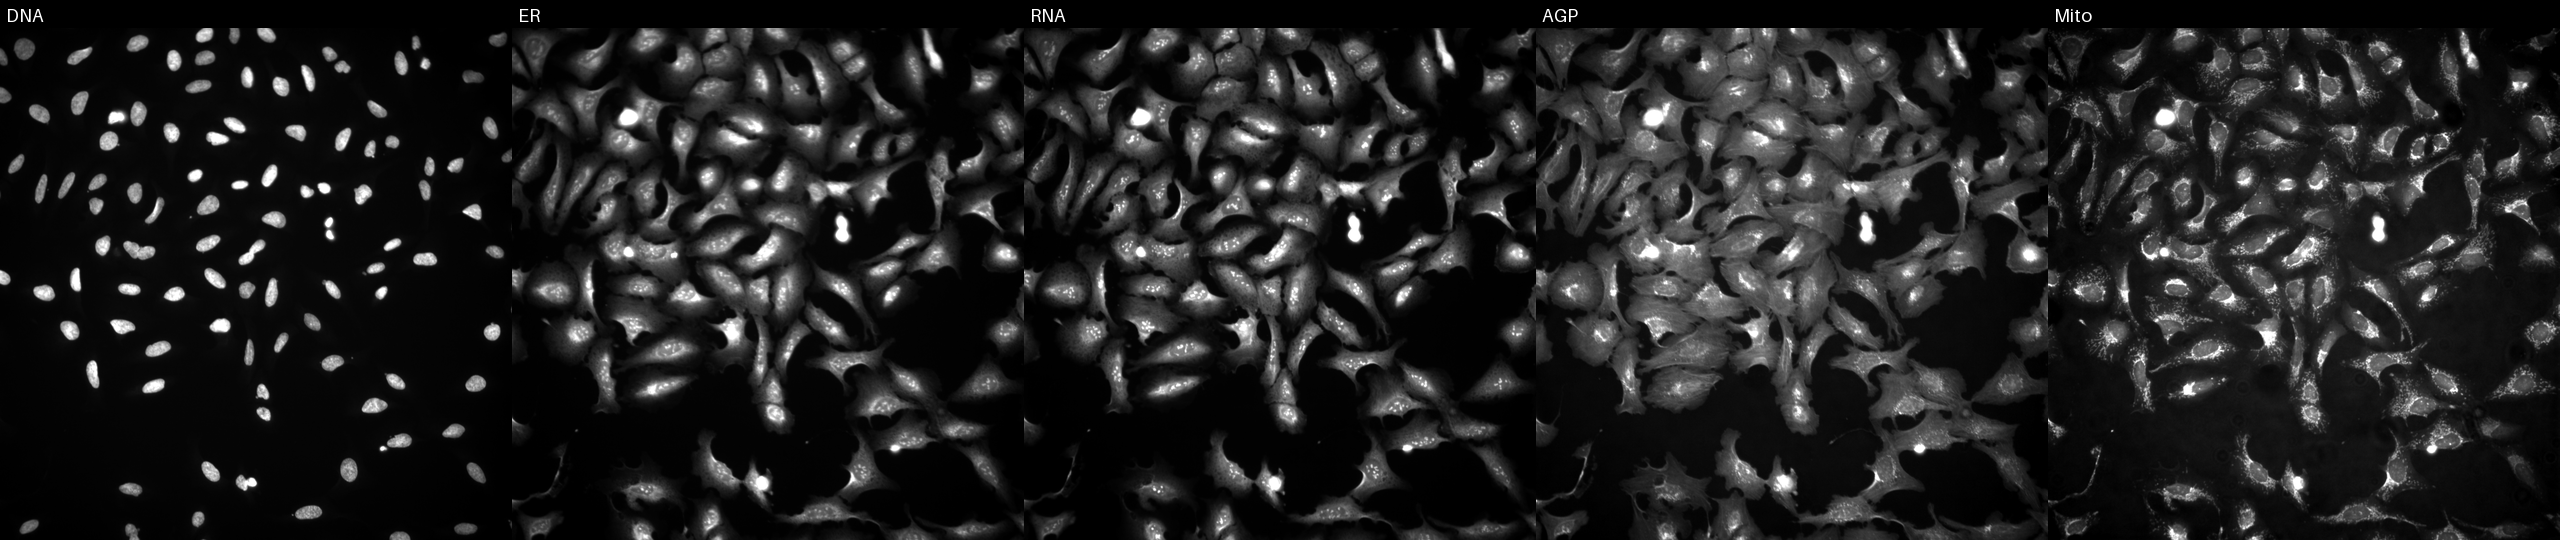
This image strip shows the five Cell Painting channels for a single field of U2OS cells with PKN2 overexpressed (ORF) (JUMP id JCP2022_914534). Panels show, left to right, DNA, ER, RNA, AGP, and Mito.